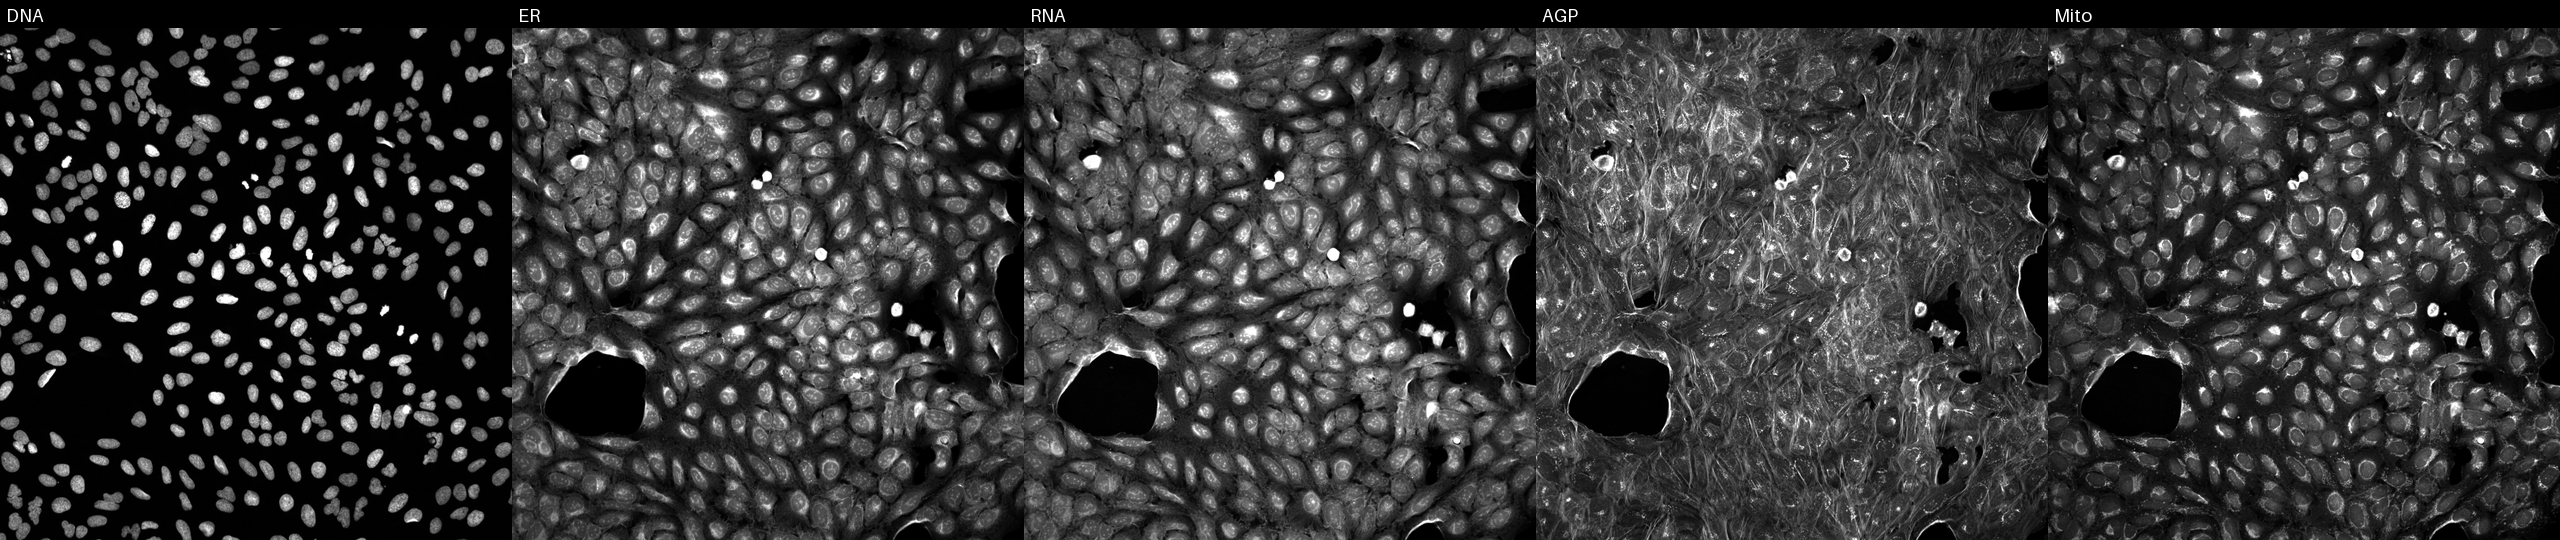
High-content fluorescence microscopy (Cell Painting). Cell line: U2OS. Perturbation: exposed to a small-molecule compound (InChIKey SHZKQBHERIJWAO-UHFFFAOYSA-N) [SMILES: O=C(O)C=Cc1ccc(Cn2ccnc2)cc1]. From left to right: DNA (nuclei); ER (endoplasmic reticulum); RNA (nucleoli and cytoplasmic RNA); AGP (actin cytoskeleton, Golgi, and plasma membrane); Mito (mitochondria).